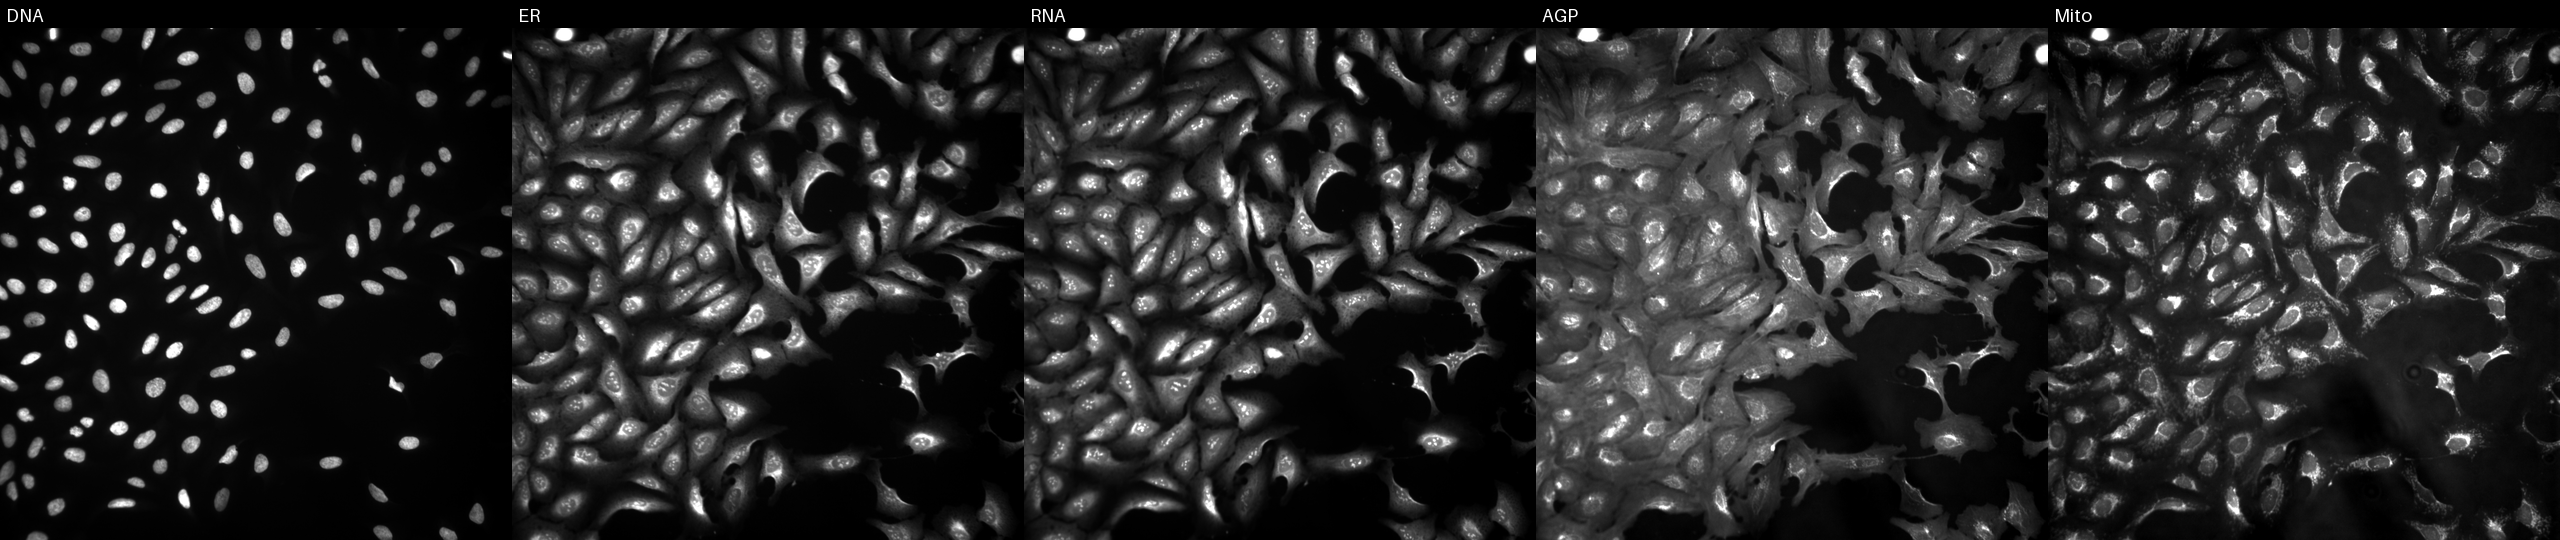
This image strip shows the five Cell Painting channels for a single field of U2OS cells with CEP70 overexpressed (ORF). Channels (left→right): Hoechst 33342, concanavalin A, SYTO 14, phalloidin and WGA, MitoTracker.